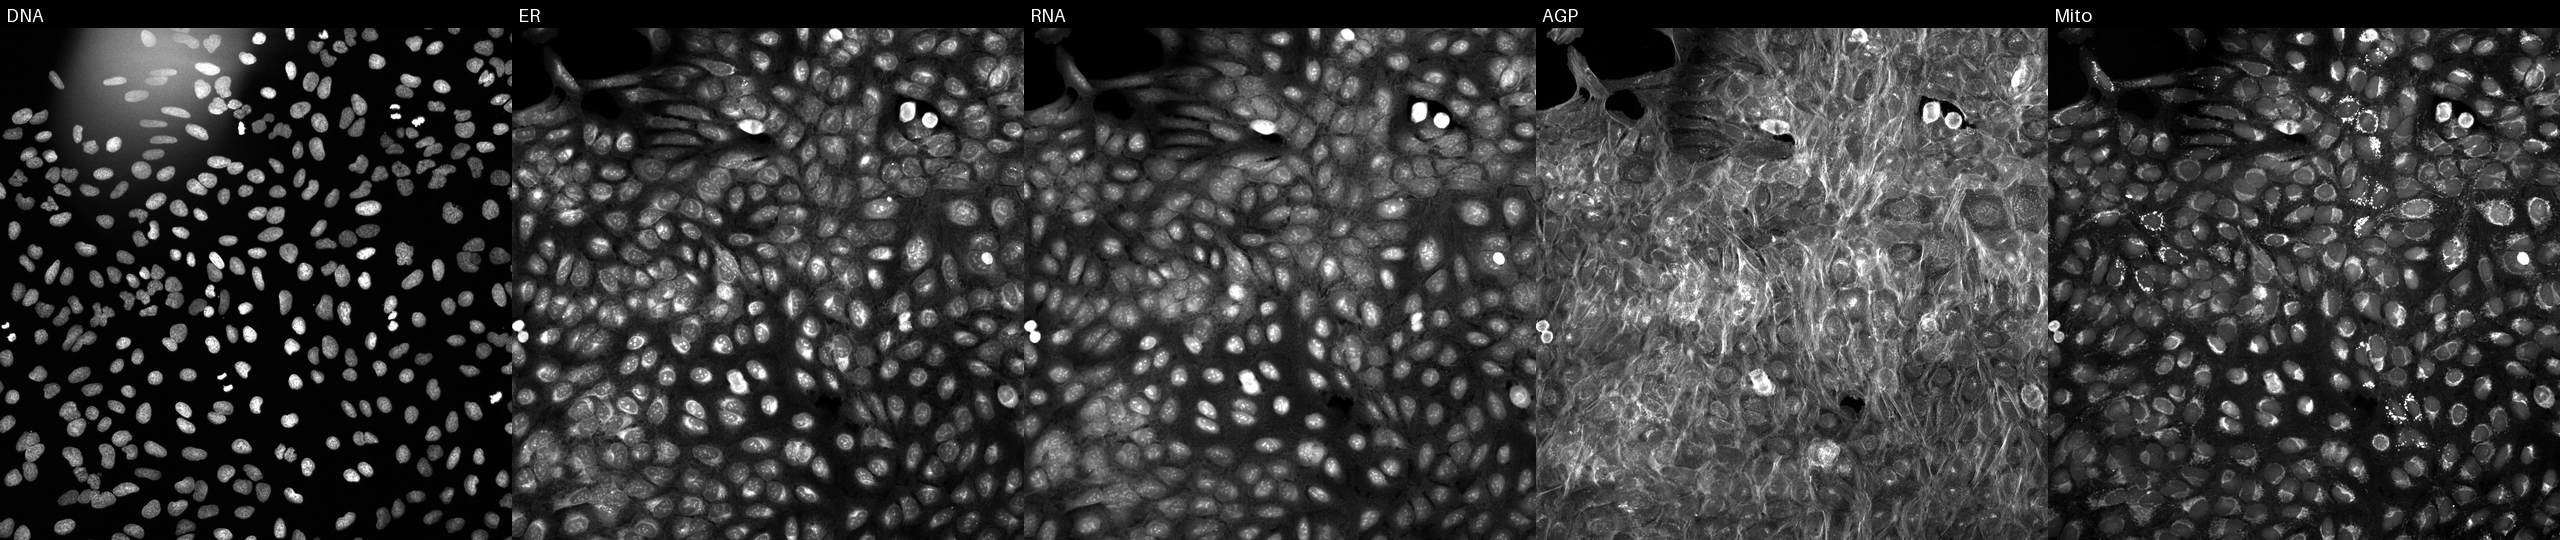
Five-channel Cell Painting image of U2OS cells treated with a small-molecule compound (InChIKey DSLRVRBSNLHVBH-UHFFFAOYSA-N). Channels (left→right): DNA (nuclei); ER (endoplasmic reticulum); RNA (nucleoli and cytoplasmic RNA); AGP (actin cytoskeleton, Golgi, and plasma membrane); Mito (mitochondria).